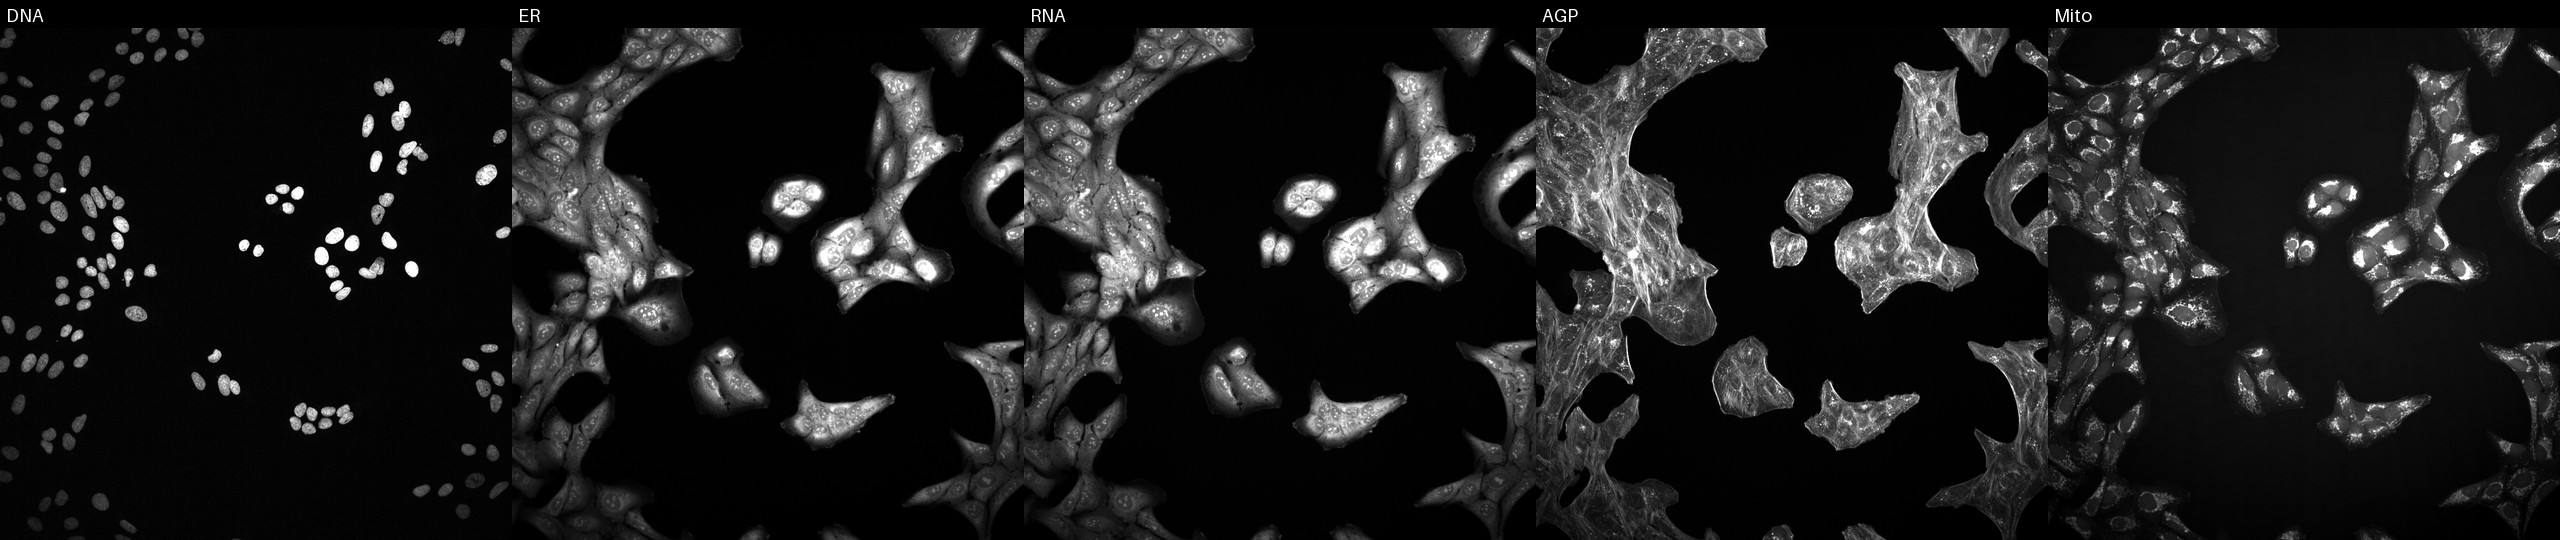
U2OS cells, Cell Painting assay, perturbed with a small-molecule compound (JUMP id JCP2022_061421). From left to right: DNA (nuclei); ER (endoplasmic reticulum); RNA (nucleoli and cytoplasmic RNA); AGP (actin cytoskeleton, Golgi, and plasma membrane); Mito (mitochondria). Each panel is percentile-stretched 16-bit fluorescence. Source 2, plate 1053597936, well A21.